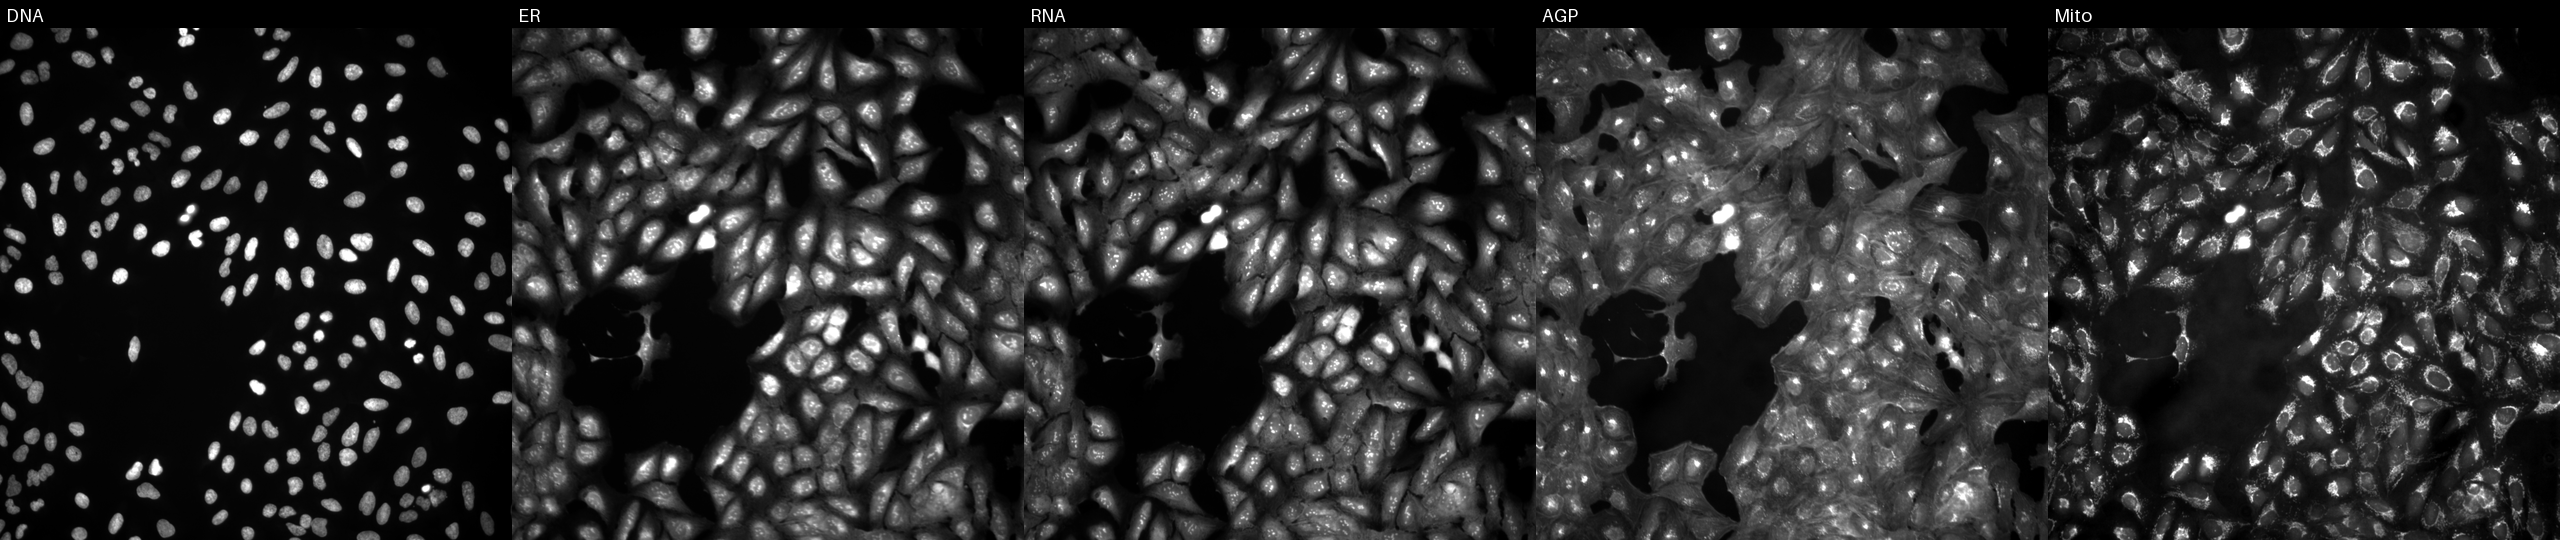
U2OS cells, Cell Painting assay, in an empty control well (no perturbation). From left to right: DNA (nuclei); ER (endoplasmic reticulum); RNA (nucleoli and cytoplasmic RNA); AGP (actin cytoskeleton, Golgi, and plasma membrane); Mito (mitochondria). Each panel is percentile-stretched 16-bit fluorescence.